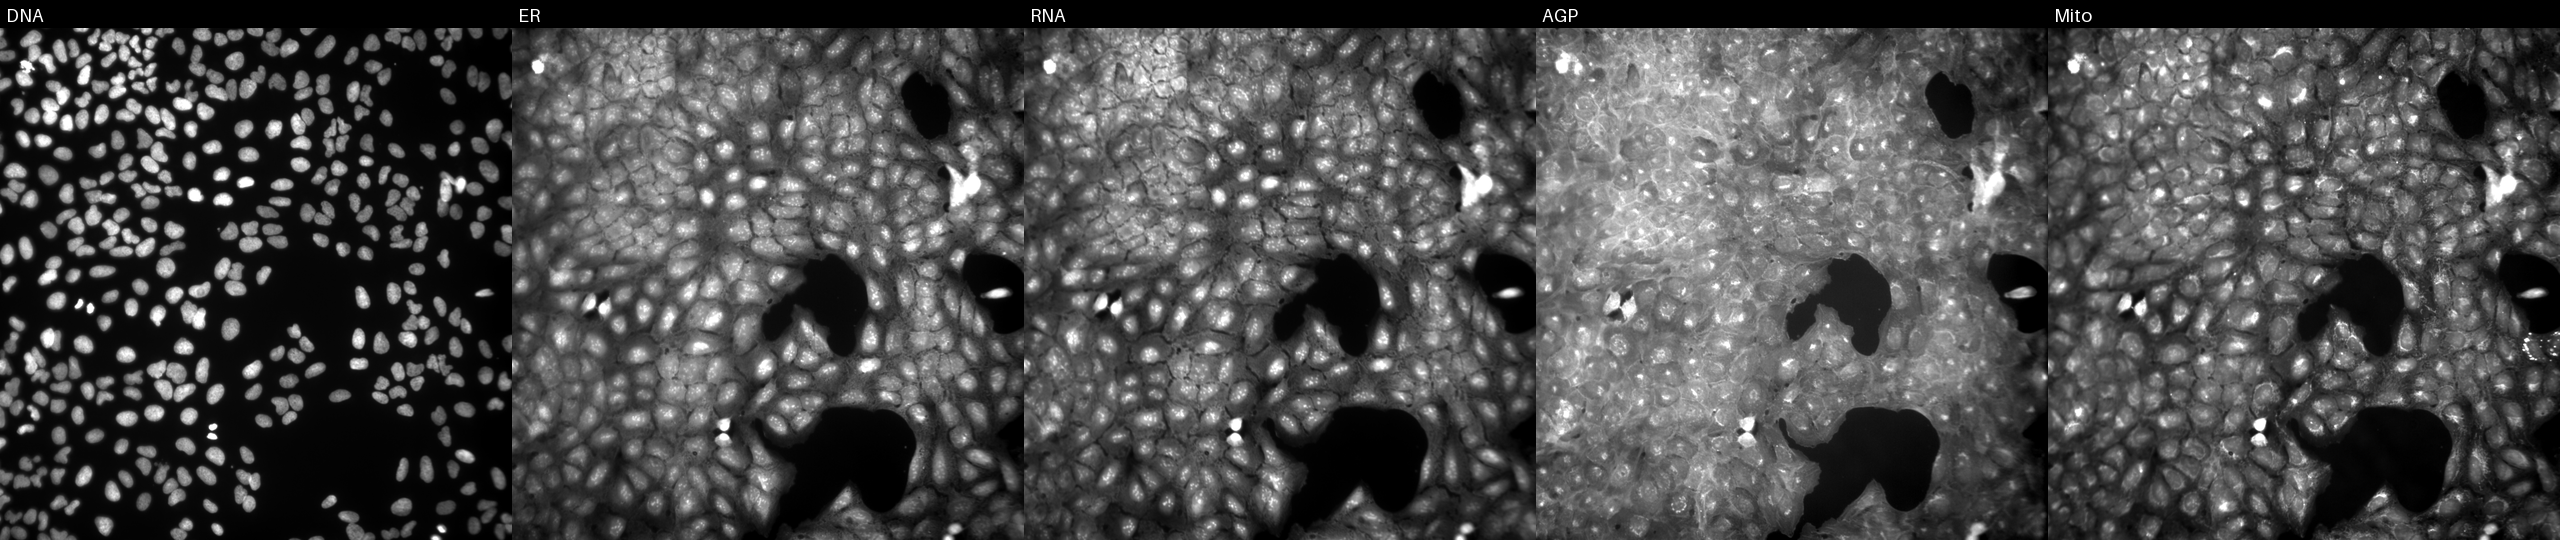
High-content fluorescence microscopy (Cell Painting). Cell line: U2OS. Perturbation: exposed to a small-molecule compound [SMILES: Cc1ccc2[nH]c(=Nc3nc(CC(=O)O)c(O)[nH]3)nc(C)c2c1] (JUMP id JCP2022_049175). From left to right: DNA, ER, RNA, AGP, and Mito.